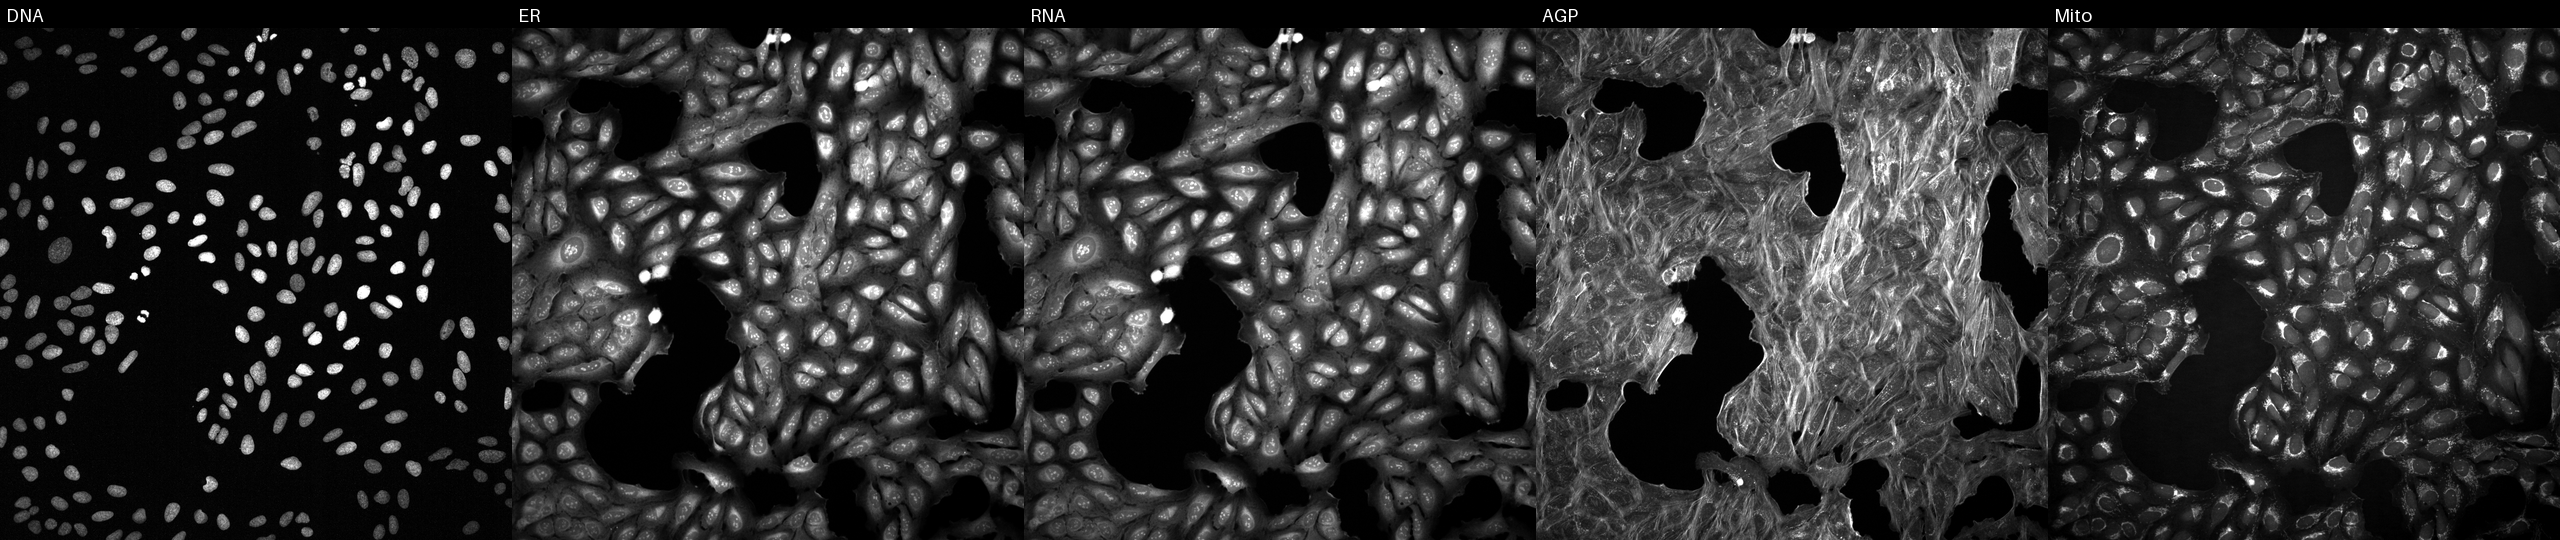
This image strip shows the five Cell Painting channels for a single field of U2OS cells treated with a small-molecule compound. Panels show, left to right, Hoechst 33342, concanavalin A, SYTO 14, phalloidin and WGA, MitoTracker.